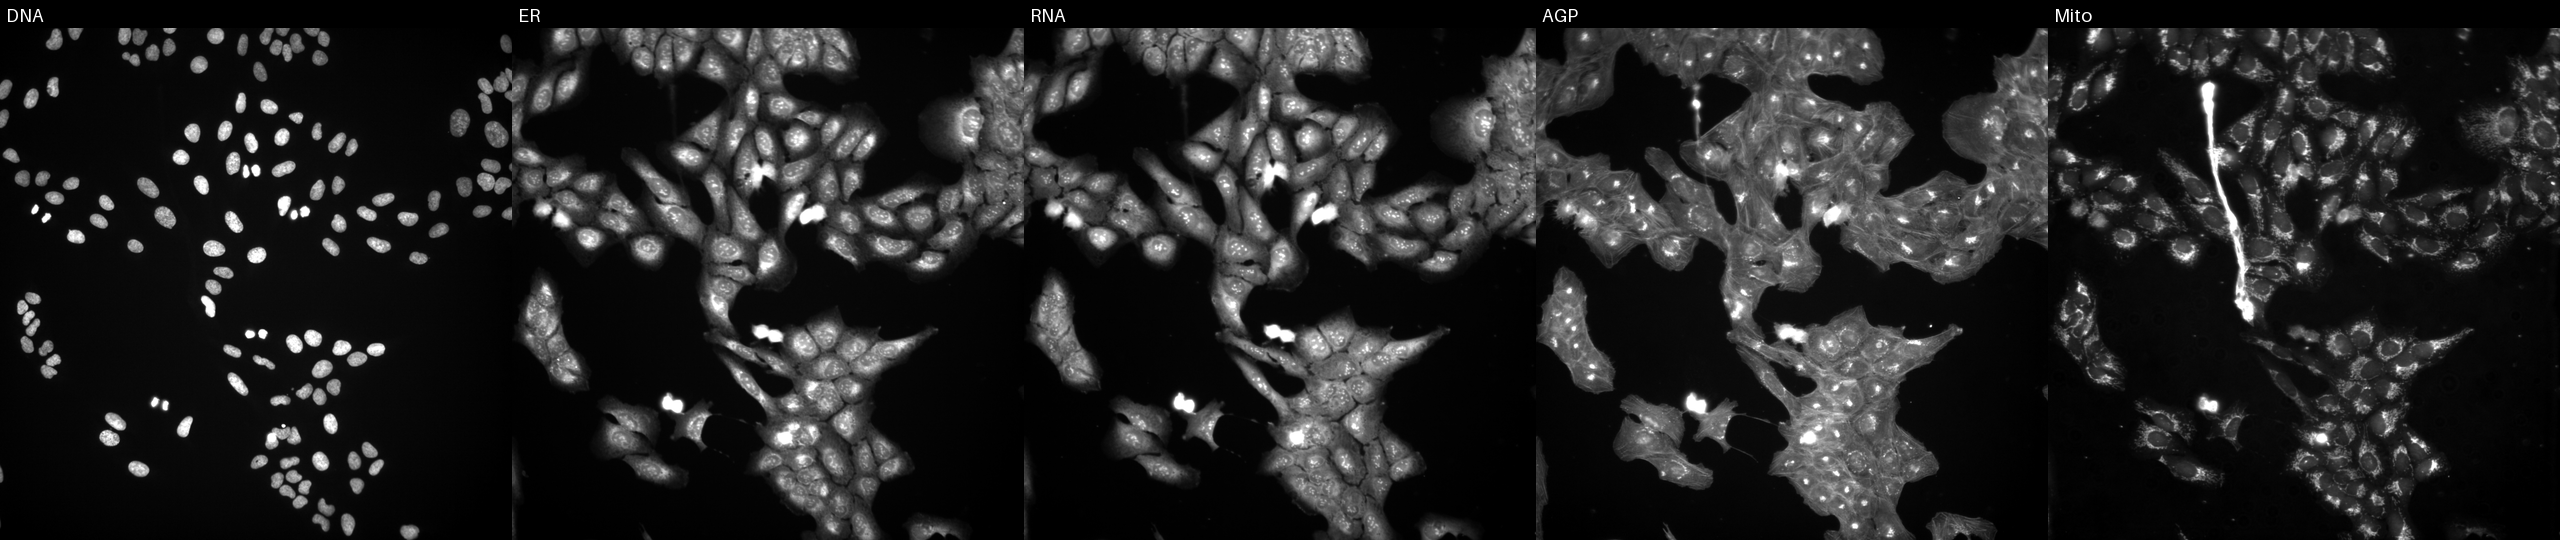
From left to right: Hoechst 33342, concanavalin A, SYTO 14, phalloidin and WGA, MitoTracker. U2OS osteosarcoma cells exposed to a small-molecule compound (InChIKey GYYRMJMXXLJZAB-UHFFFAOYSA-N) (JUMP id JCP2022_028645). Cell Painting assay, JUMP-CP dataset.